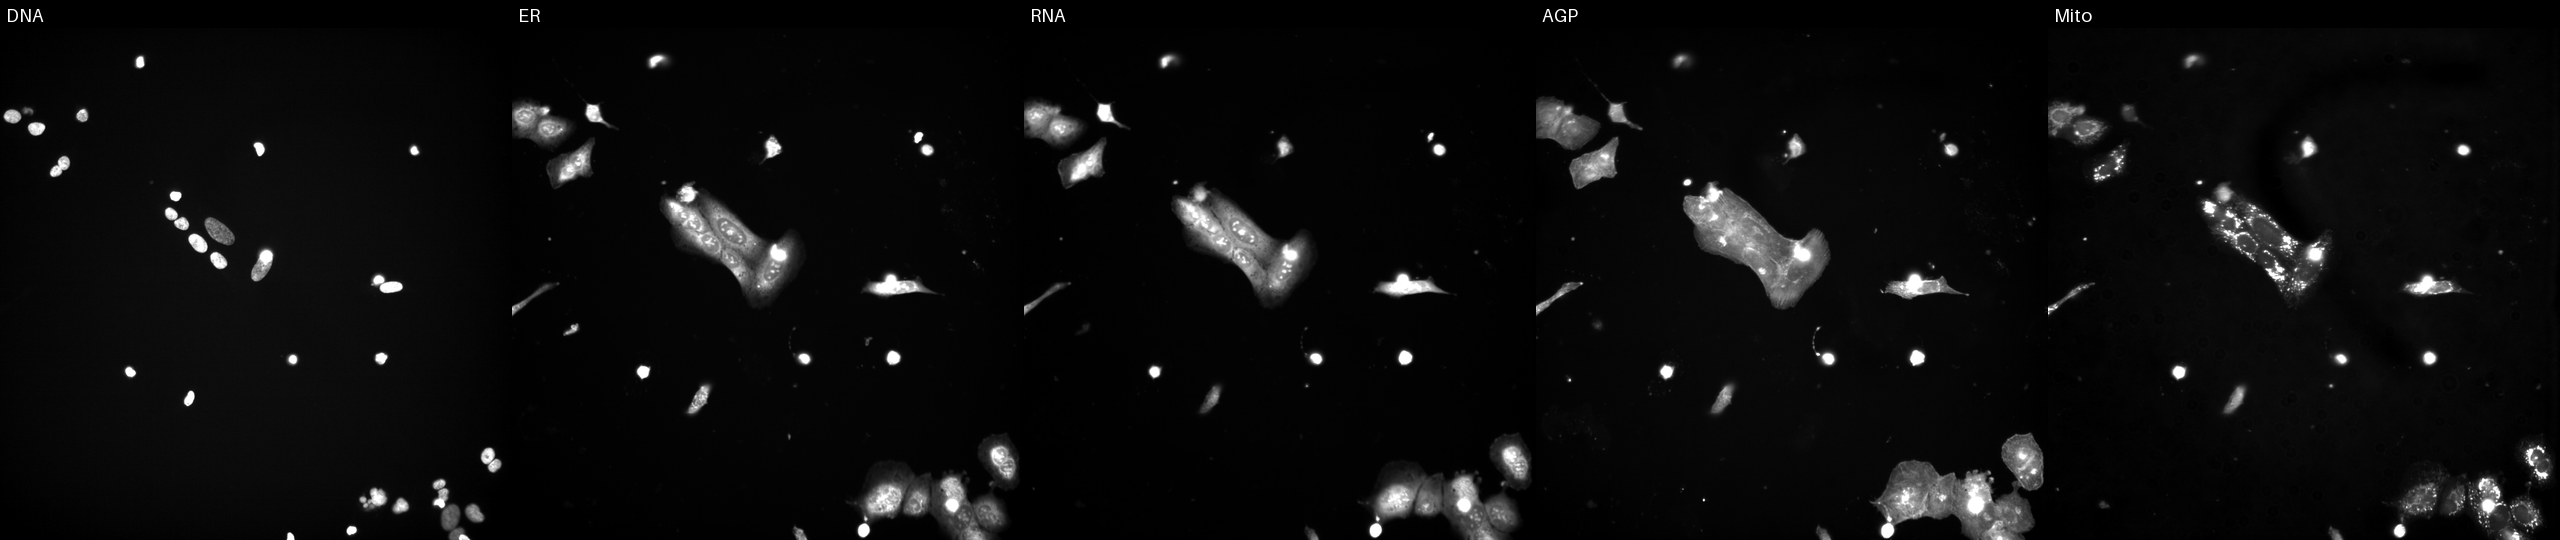
High-content fluorescence microscopy (Cell Painting). Cell line: U2OS. Perturbation: treated with a small-molecule compound (InChIKey VSWDORGPIHIGNW-UHFFFAOYSA-N). The five panels, left to right, show DNA, ER, RNA, AGP, and Mito.